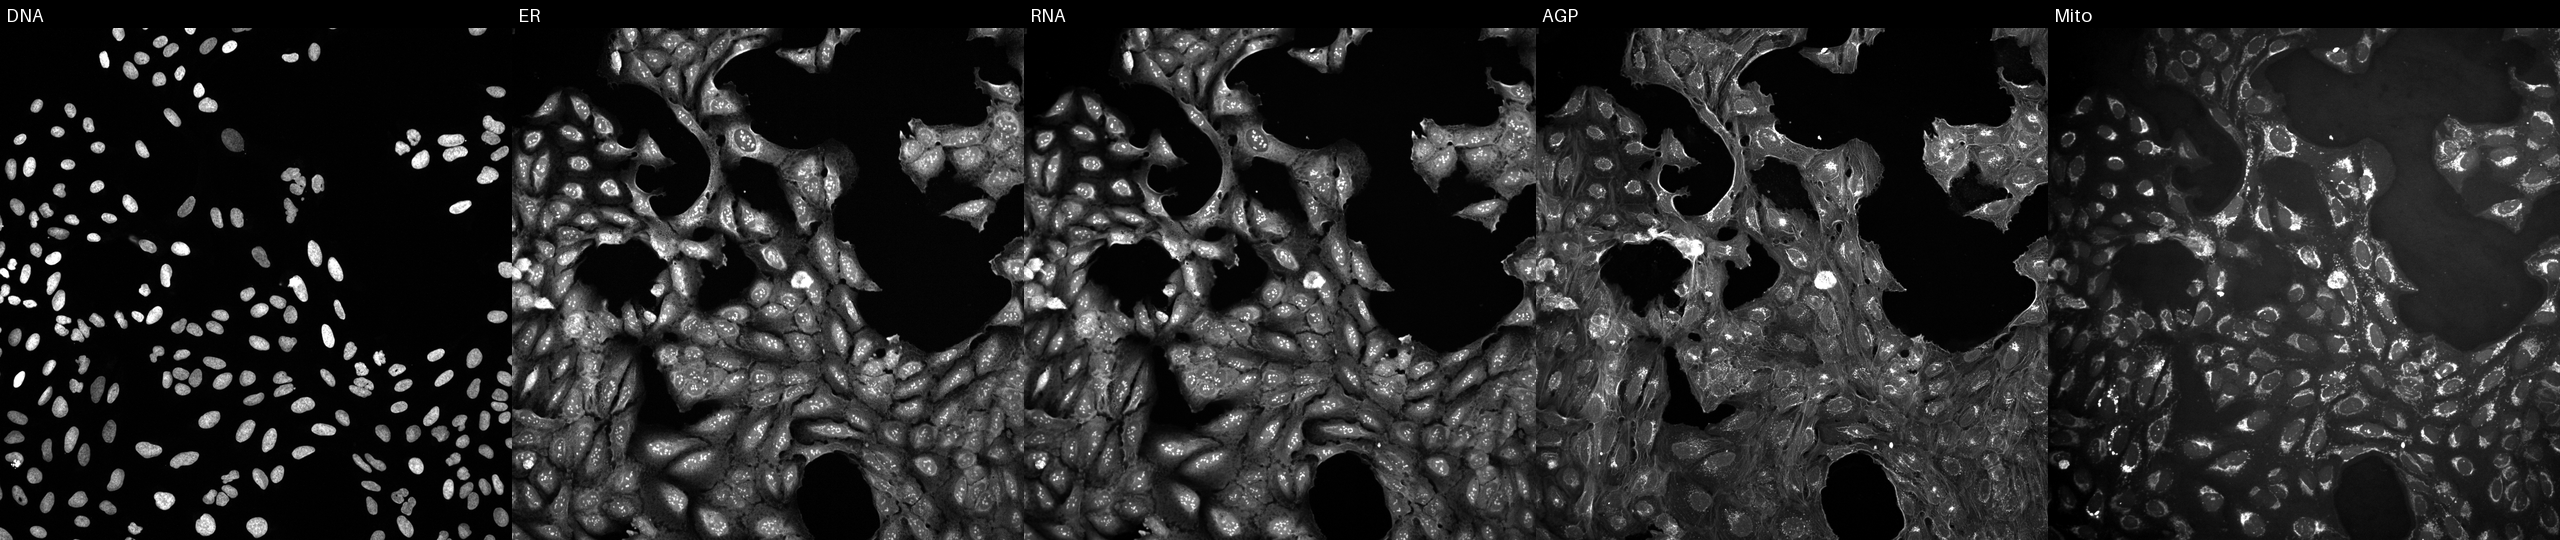
The five panels, left to right, show DNA, ER, RNA, AGP, and Mito. U2OS osteosarcoma cells exposed to DMSO alone as a negative control (JUMP id JCP2022_033924). Cell Painting assay, JUMP-CP dataset.